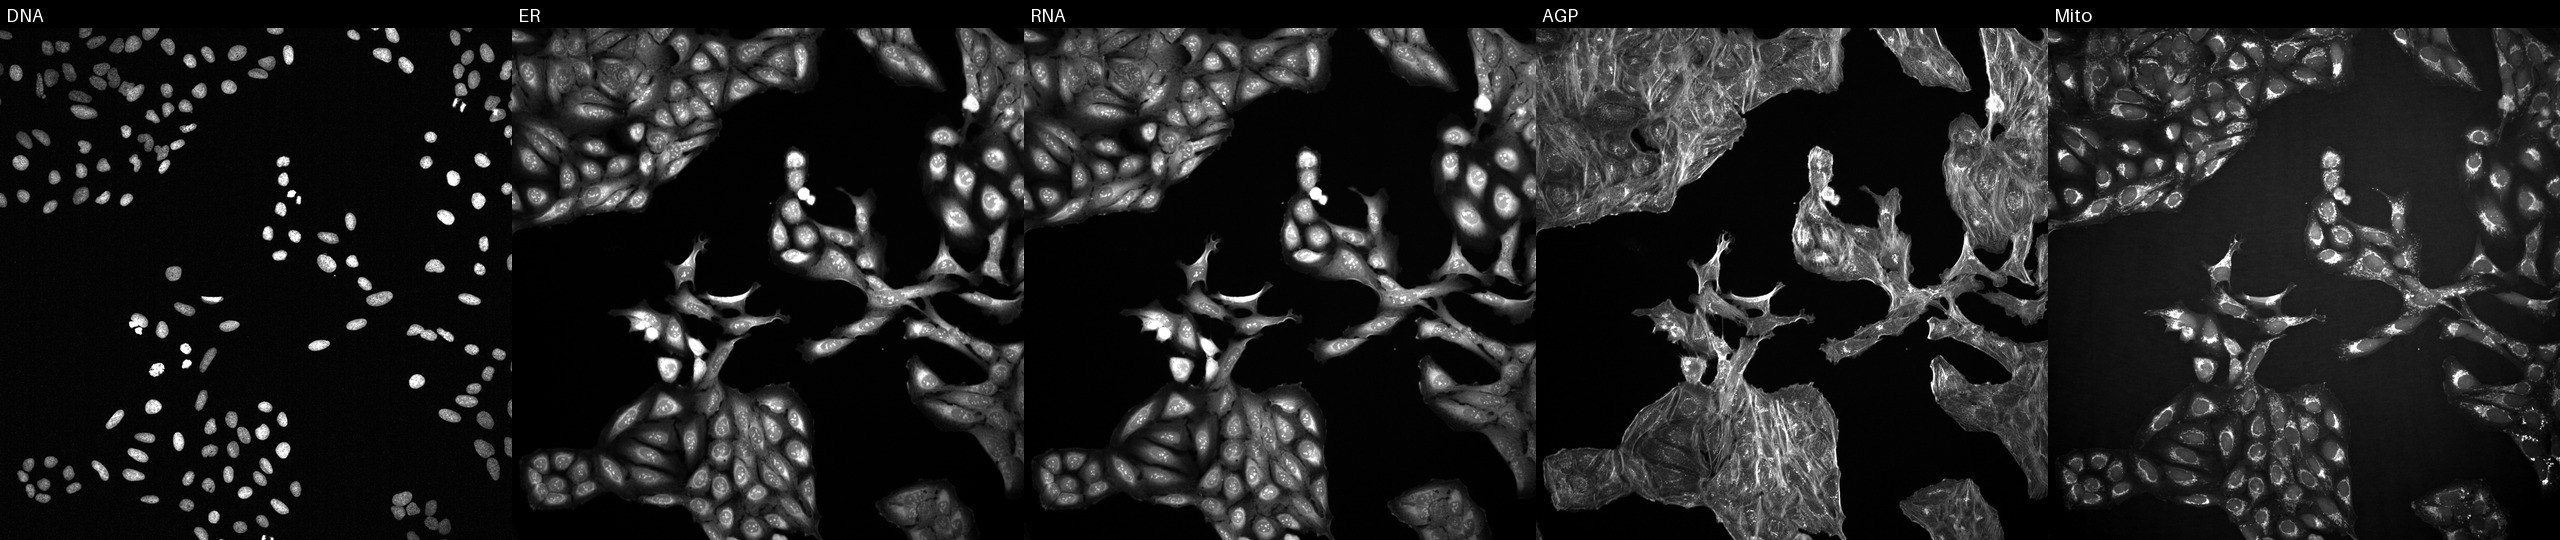
Channels (left→right): DNA (nuclei); ER (endoplasmic reticulum); RNA (nucleoli and cytoplasmic RNA); AGP (actin cytoskeleton, Golgi, and plasma membrane); Mito (mitochondria). U2OS osteosarcoma cells perturbed with a small-molecule compound (InChIKey ATQRNQONPLFEOV-UHFFFAOYSA-N) (JUMP id JCP2022_003793). Cell Painting assay, JUMP-CP dataset.